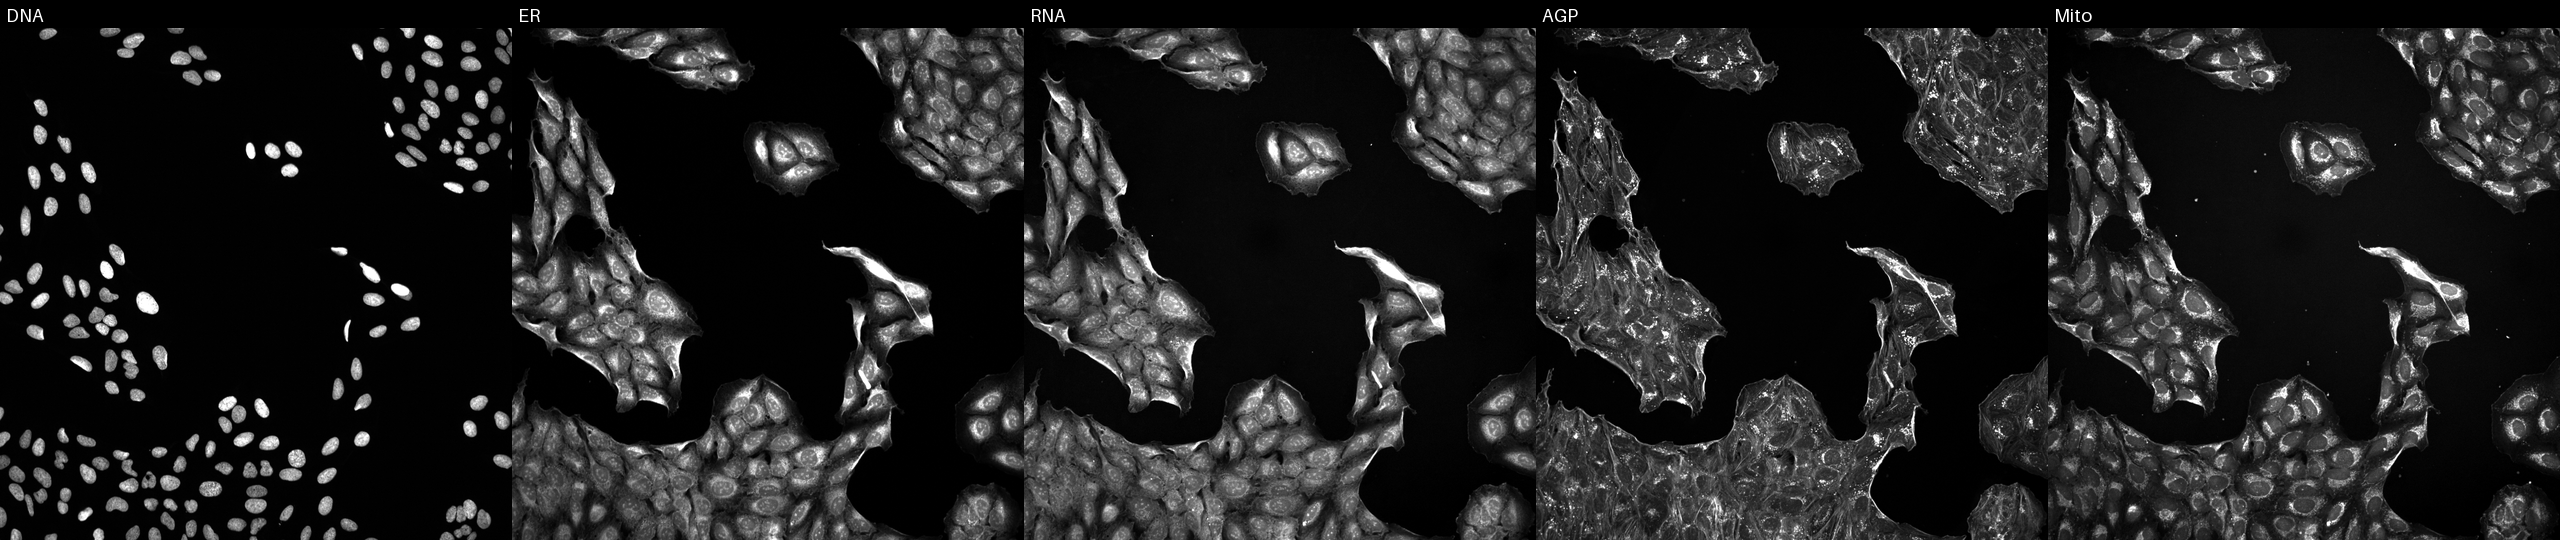
The five panels, left to right, show DNA (nuclei); ER (endoplasmic reticulum); RNA (nucleoli and cytoplasmic RNA); AGP (actin cytoskeleton, Golgi, and plasma membrane); Mito (mitochondria). U2OS osteosarcoma cells exposed to a small-molecule compound (InChIKey CYYNMPPFEJPBJD-UHFFFAOYSA-N) (JUMP id JCP2022_014367). Cell Painting assay, JUMP-CP dataset.